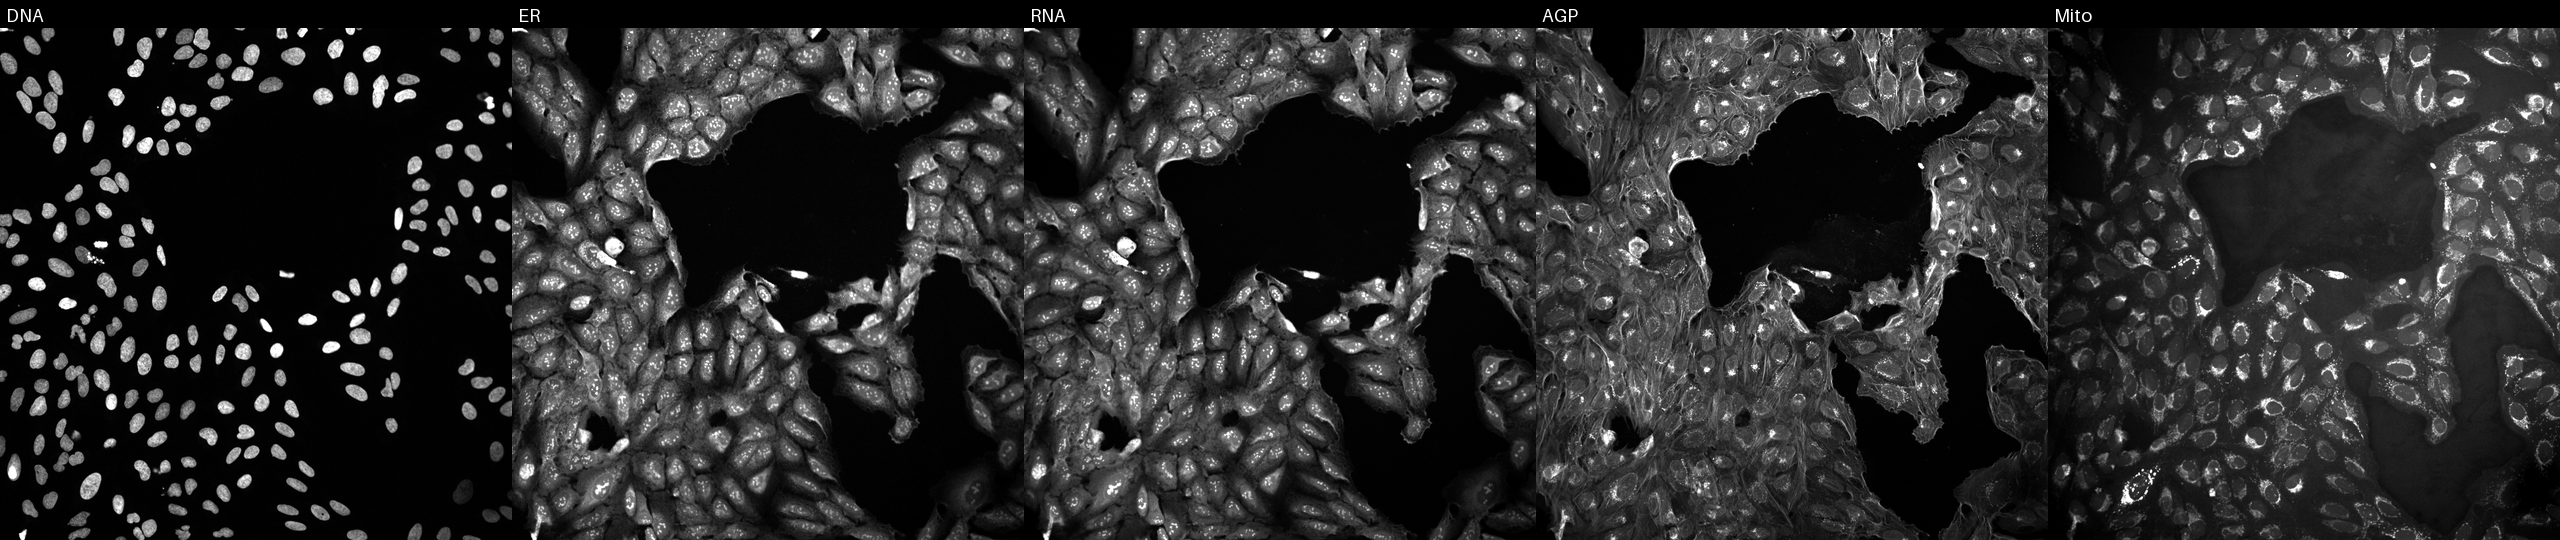
U2OS cells, Cell Painting assay, in an empty control well (no perturbation) (JUMP id JCP2022_999999). Channels (left→right): DNA (nuclei); ER (endoplasmic reticulum); RNA (nucleoli and cytoplasmic RNA); AGP (actin cytoskeleton, Golgi, and plasma membrane); Mito (mitochondria). Each panel is percentile-stretched 16-bit fluorescence. Source 10, plate Dest210531-152149, well O15.